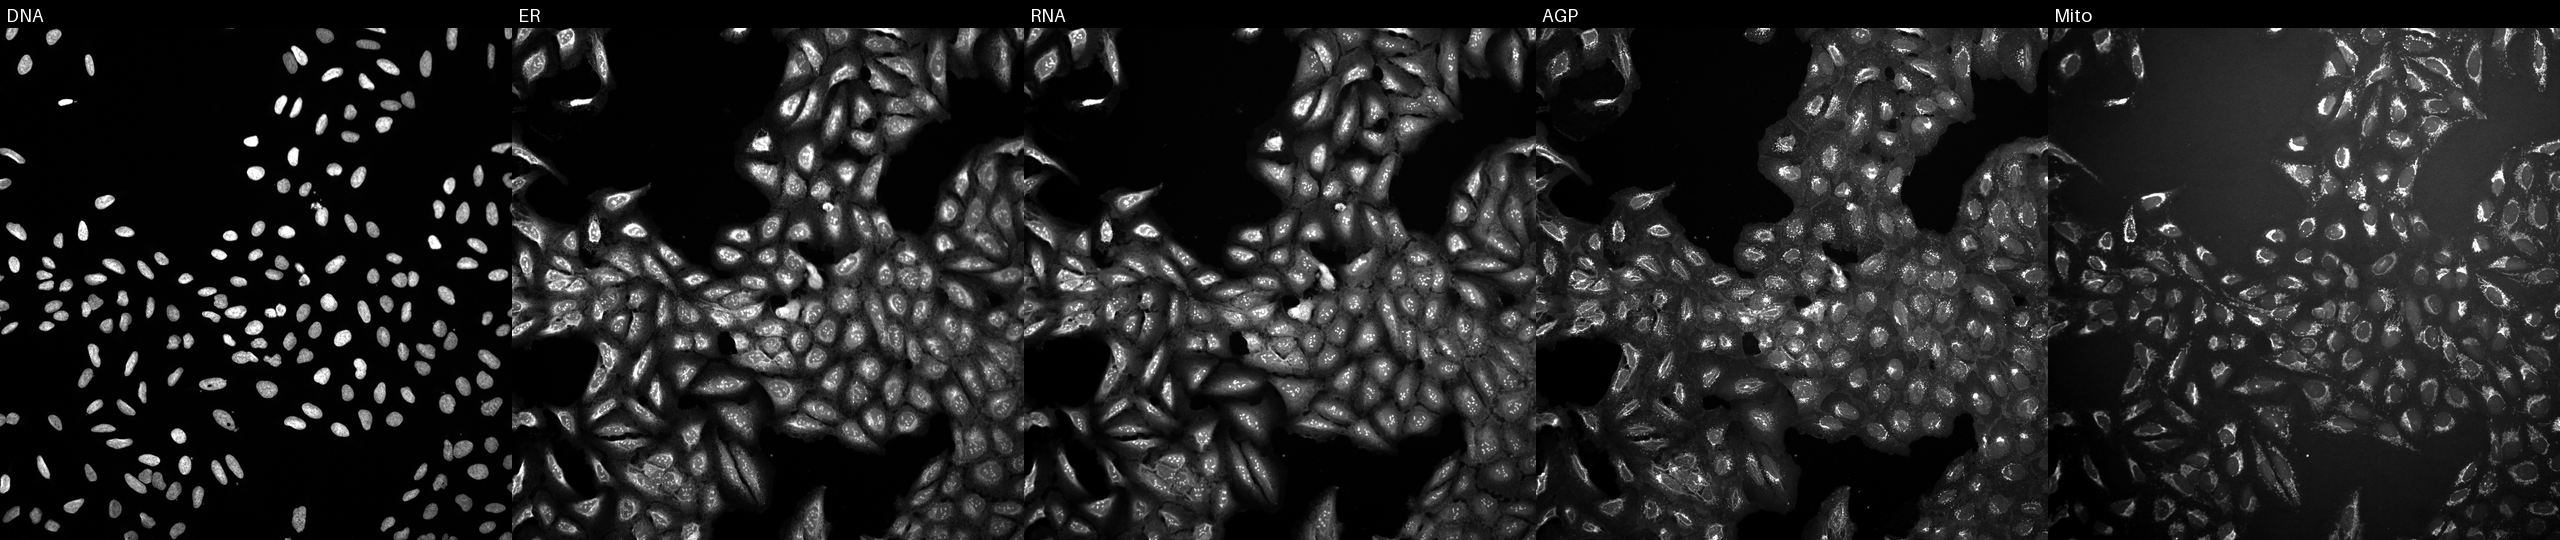
U2OS cells, Cell Painting assay, treated with a small-molecule compound (InChIKey WXXSNCNJFUAIDG-UHFFFAOYSA-N) (JUMP id JCP2022_101929). The five panels, left to right, show DNA (nuclei); ER (endoplasmic reticulum); RNA (nucleoli and cytoplasmic RNA); AGP (actin cytoskeleton, Golgi, and plasma membrane); Mito (mitochondria). Each panel is percentile-stretched 16-bit fluorescence.